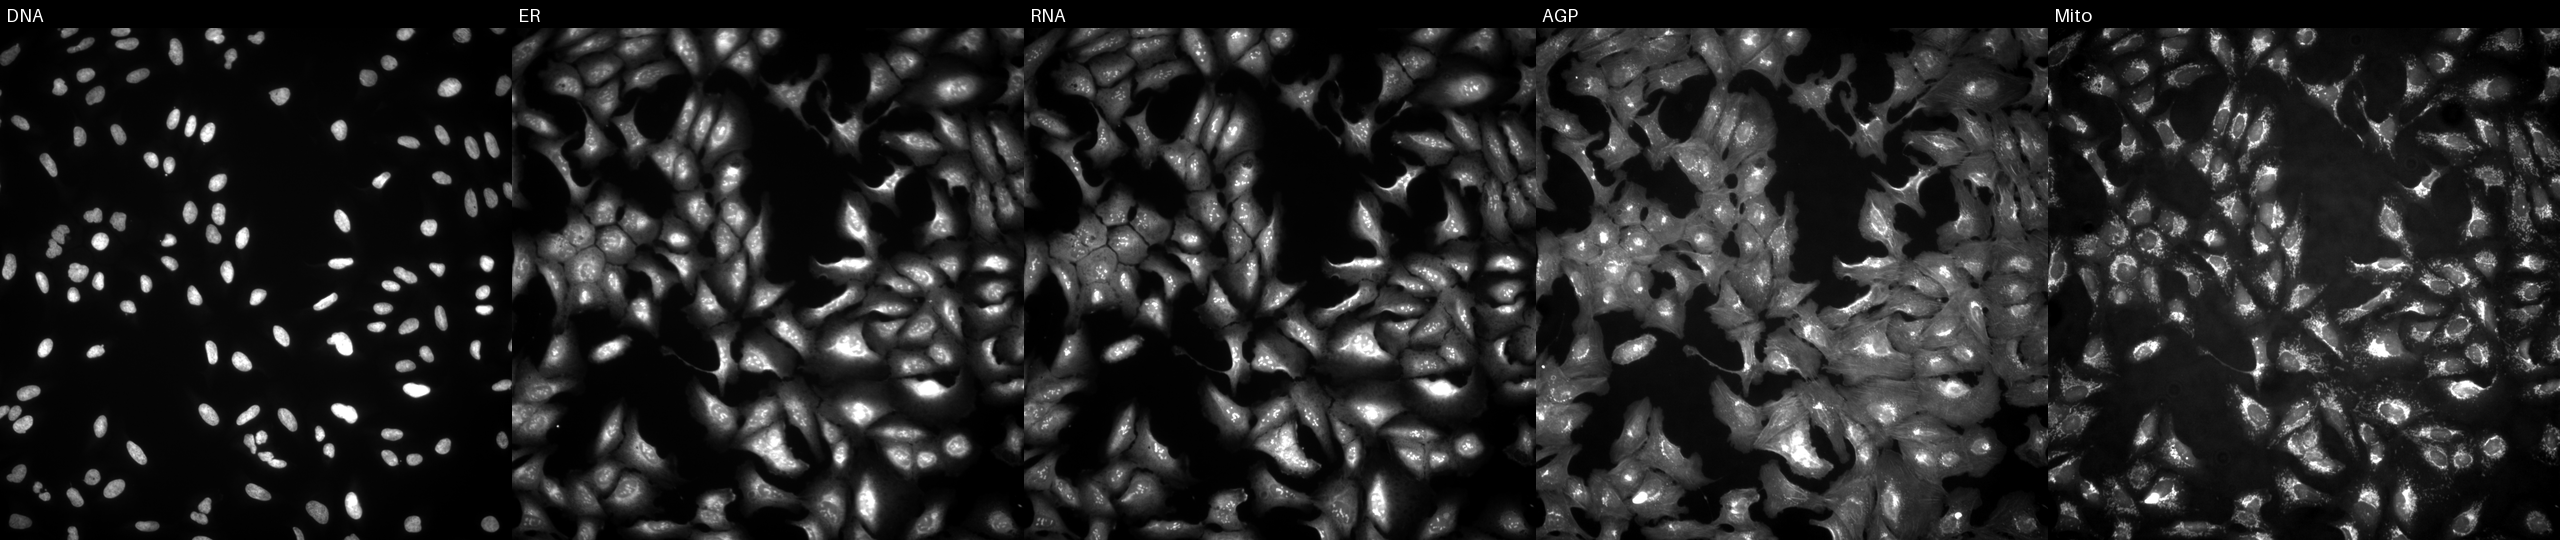
JUMP Cell Painting — ORF plate. U2OS cells untreated (empty-well control) (JUMP id JCP2022_999999). From left to right: Hoechst 33342, concanavalin A, SYTO 14, phalloidin and WGA, MitoTracker.